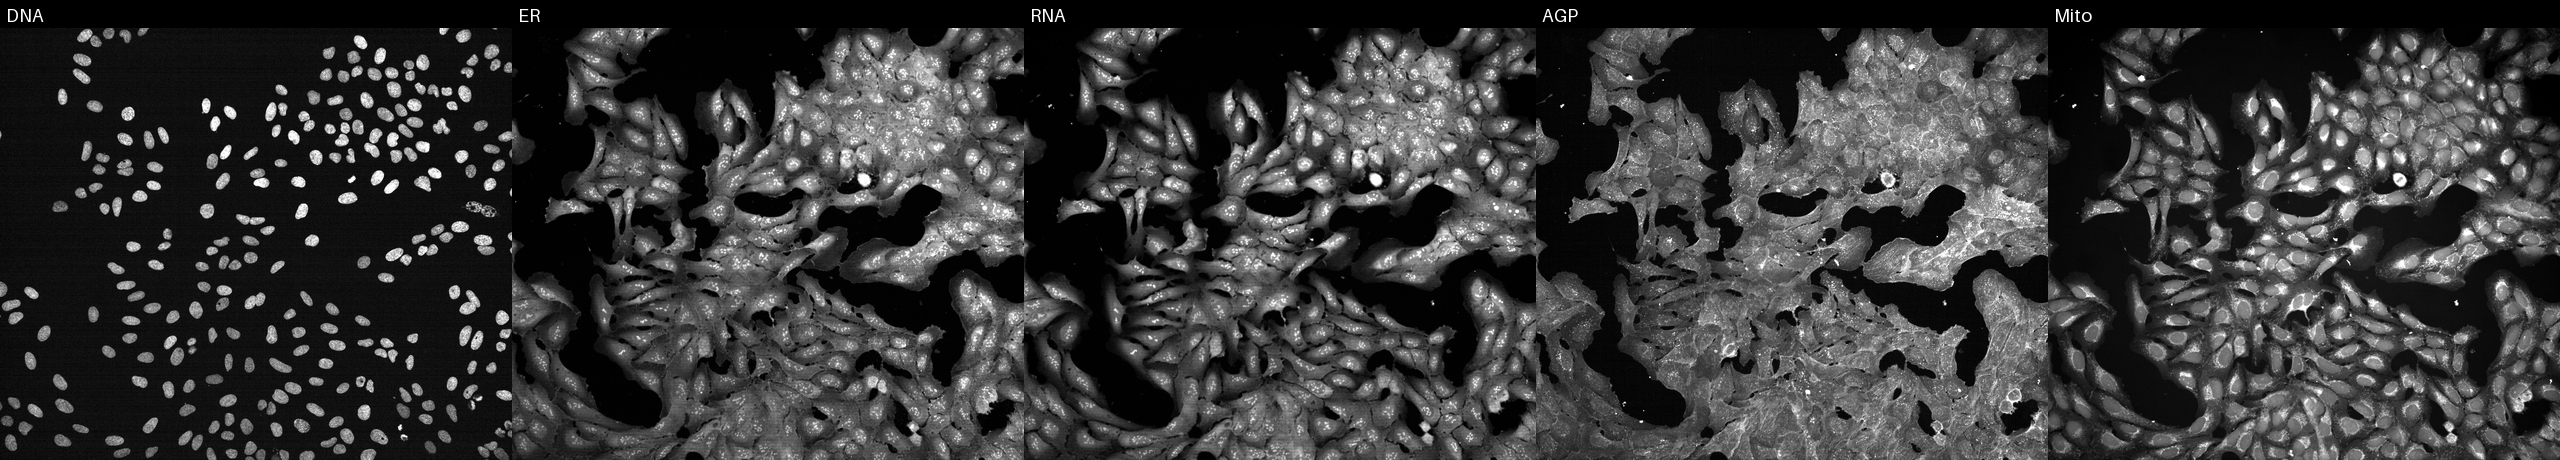
U2OS cells, Cell Painting assay, treated with a small-molecule compound (JUMP id JCP2022_054618). Panels show, left to right, Hoechst 33342, concanavalin A, SYTO 14, phalloidin and WGA, MitoTracker. Each panel is percentile-stretched 16-bit fluorescence. Source 7, plate CP2-SC1-25, well H05.